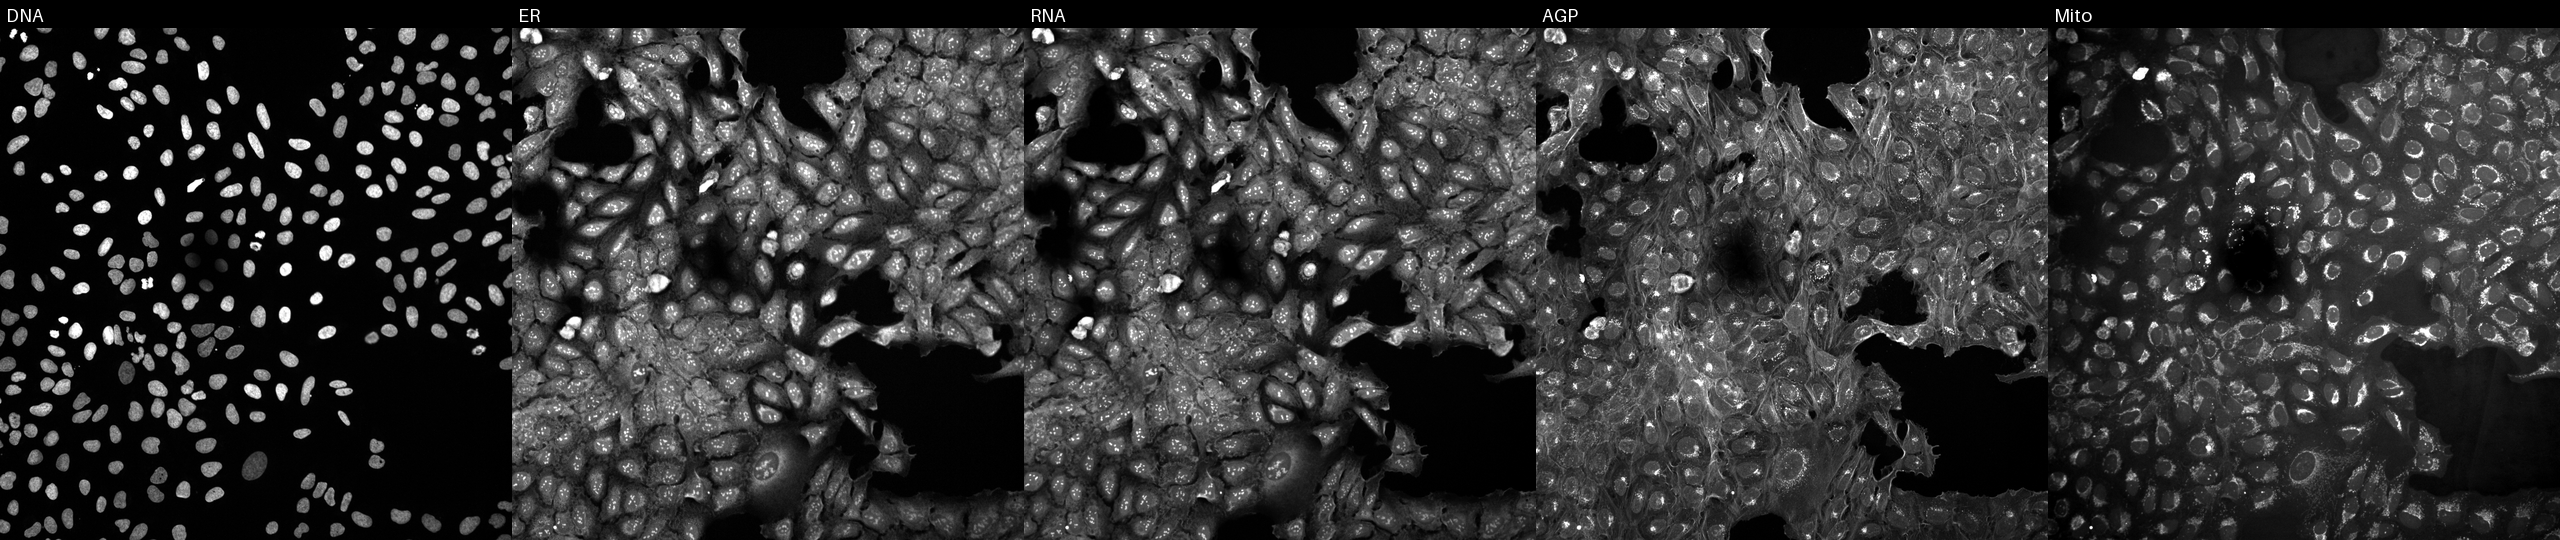
JUMP Cell Painting — COMPOUND plate. U2OS cells in an empty control well (no perturbation) (JUMP id JCP2022_999999). Panels show, left to right, DNA (nuclei); ER (endoplasmic reticulum); RNA (nucleoli and cytoplasmic RNA); AGP (actin cytoskeleton, Golgi, and plasma membrane); Mito (mitochondria). Source 10, plate Dest210531-152149, well O09.